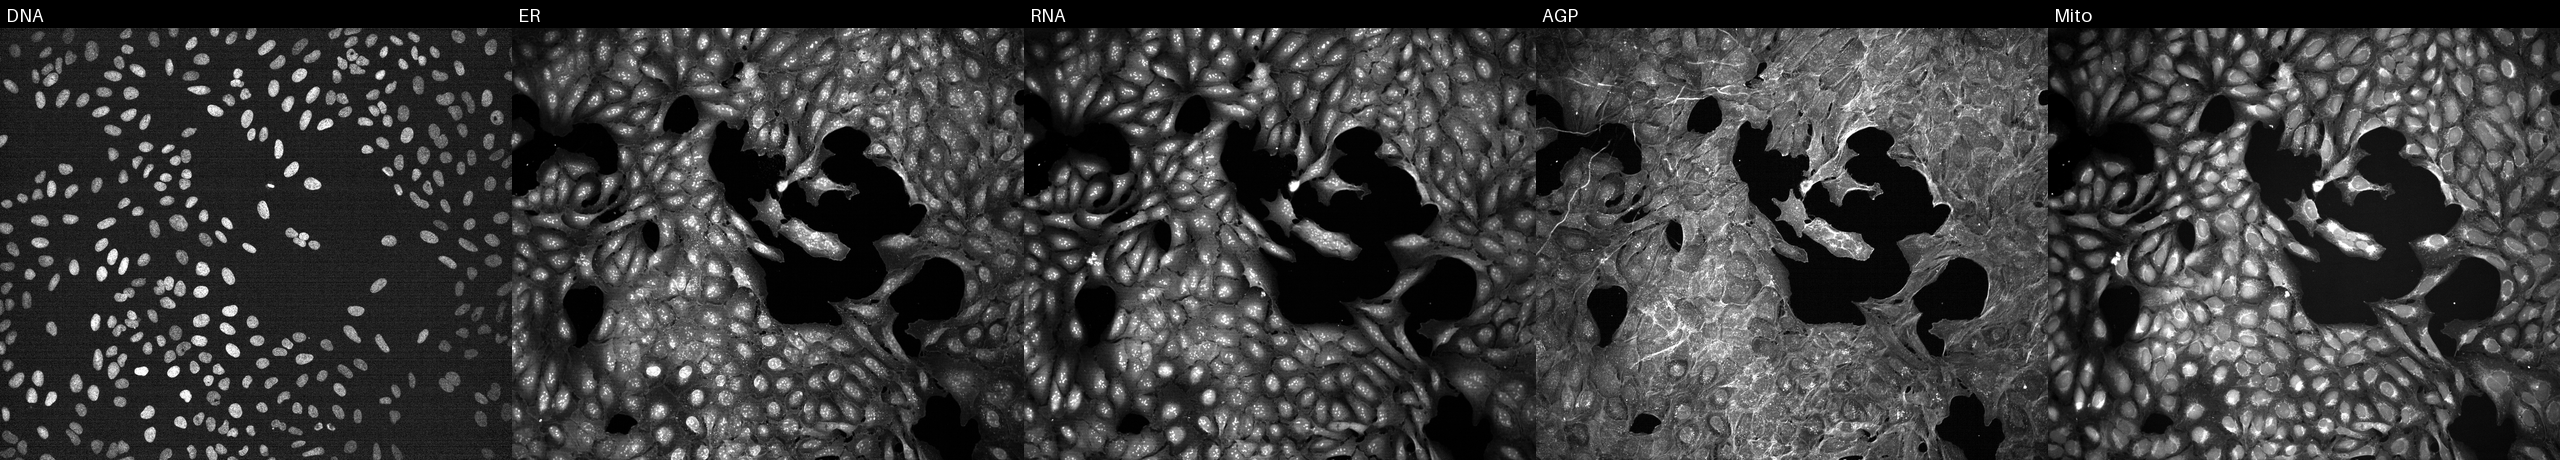
JUMP Cell Painting — TARGET2 plate. U2OS cells treated with a small-molecule compound. From left to right: DNA (nuclei); ER (endoplasmic reticulum); RNA (nucleoli and cytoplasmic RNA); AGP (actin cytoskeleton, Golgi, and plasma membrane); Mito (mitochondria).